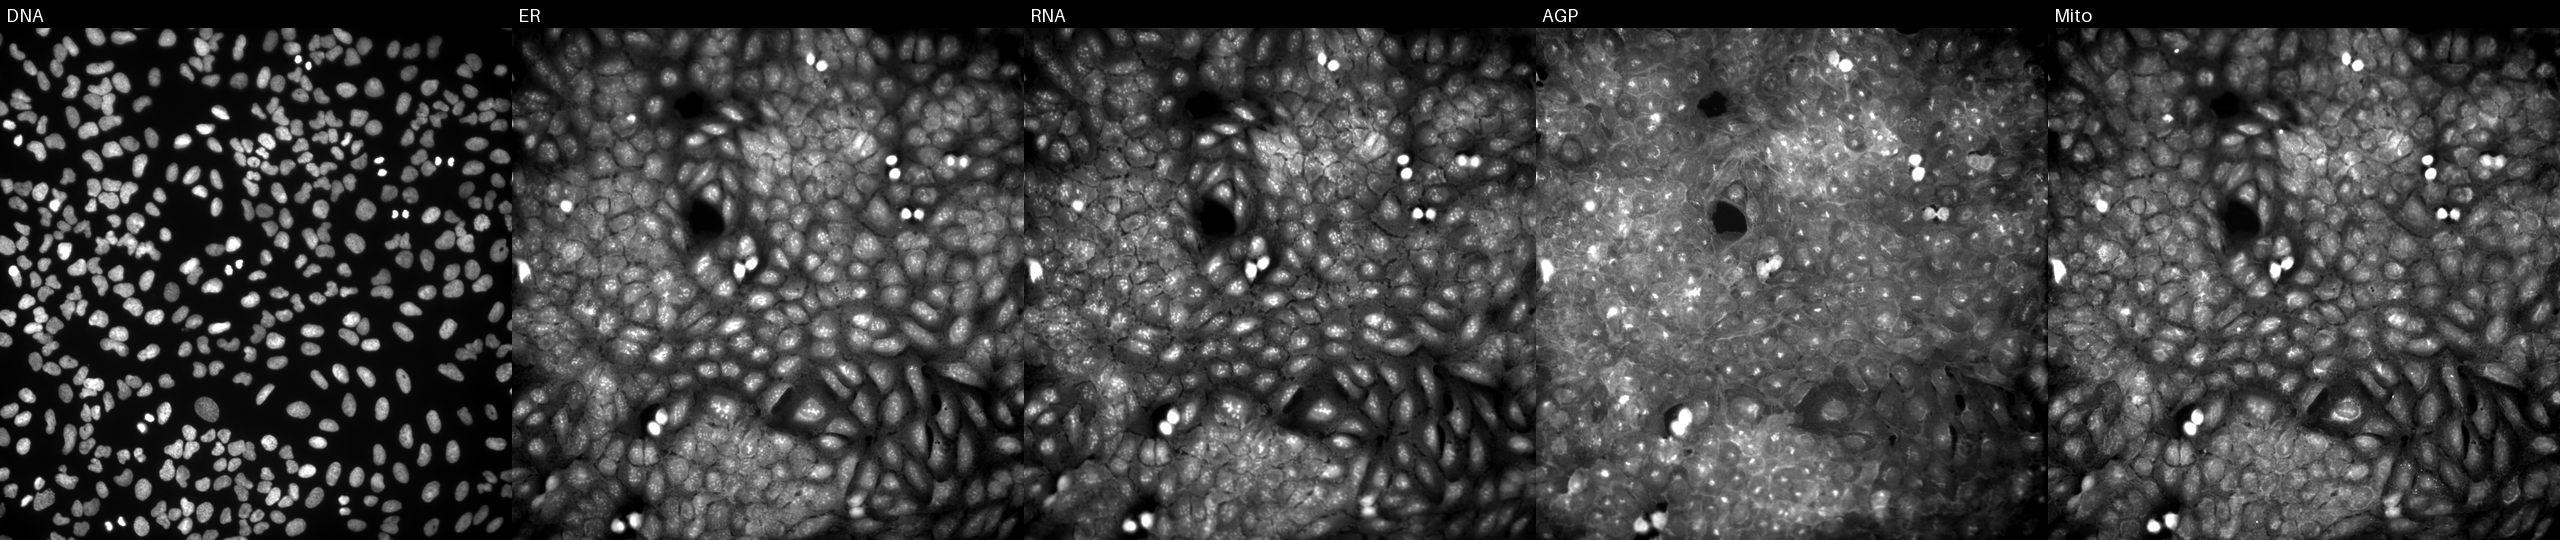
Five-channel Cell Painting image of U2OS cells perturbed with a small-molecule compound (JUMP id JCP2022_096246). Panels show, left to right, Hoechst 33342, concanavalin A, SYTO 14, phalloidin and WGA, MitoTracker.